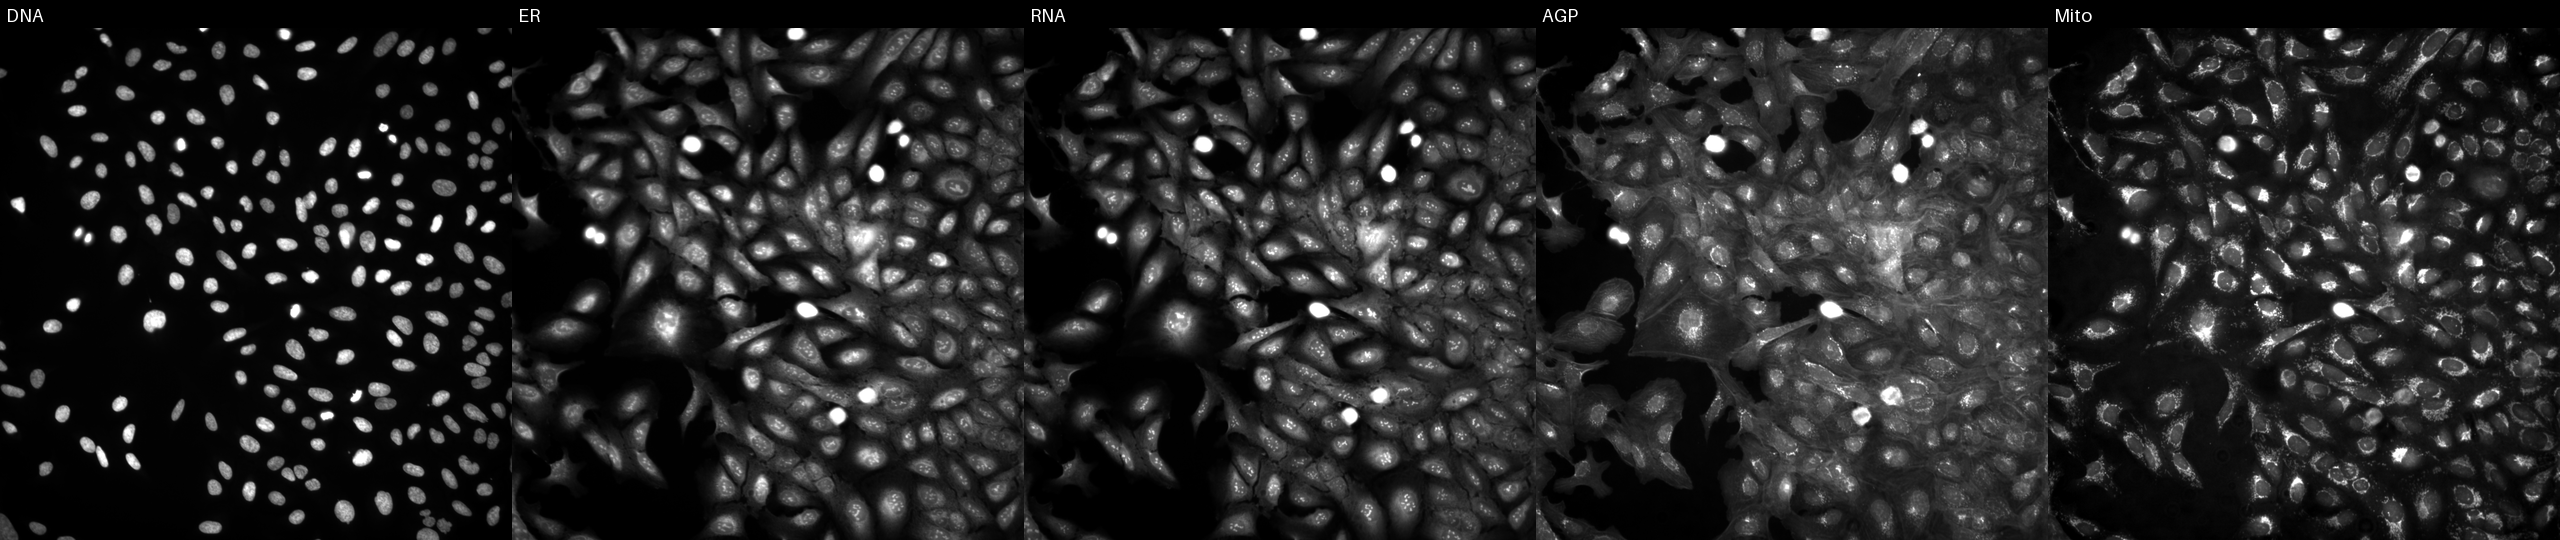
Channels (left→right): DNA, ER, RNA, AGP, and Mito. U2OS osteosarcoma cells untreated (empty-well control). Cell Painting assay, JUMP-CP dataset.